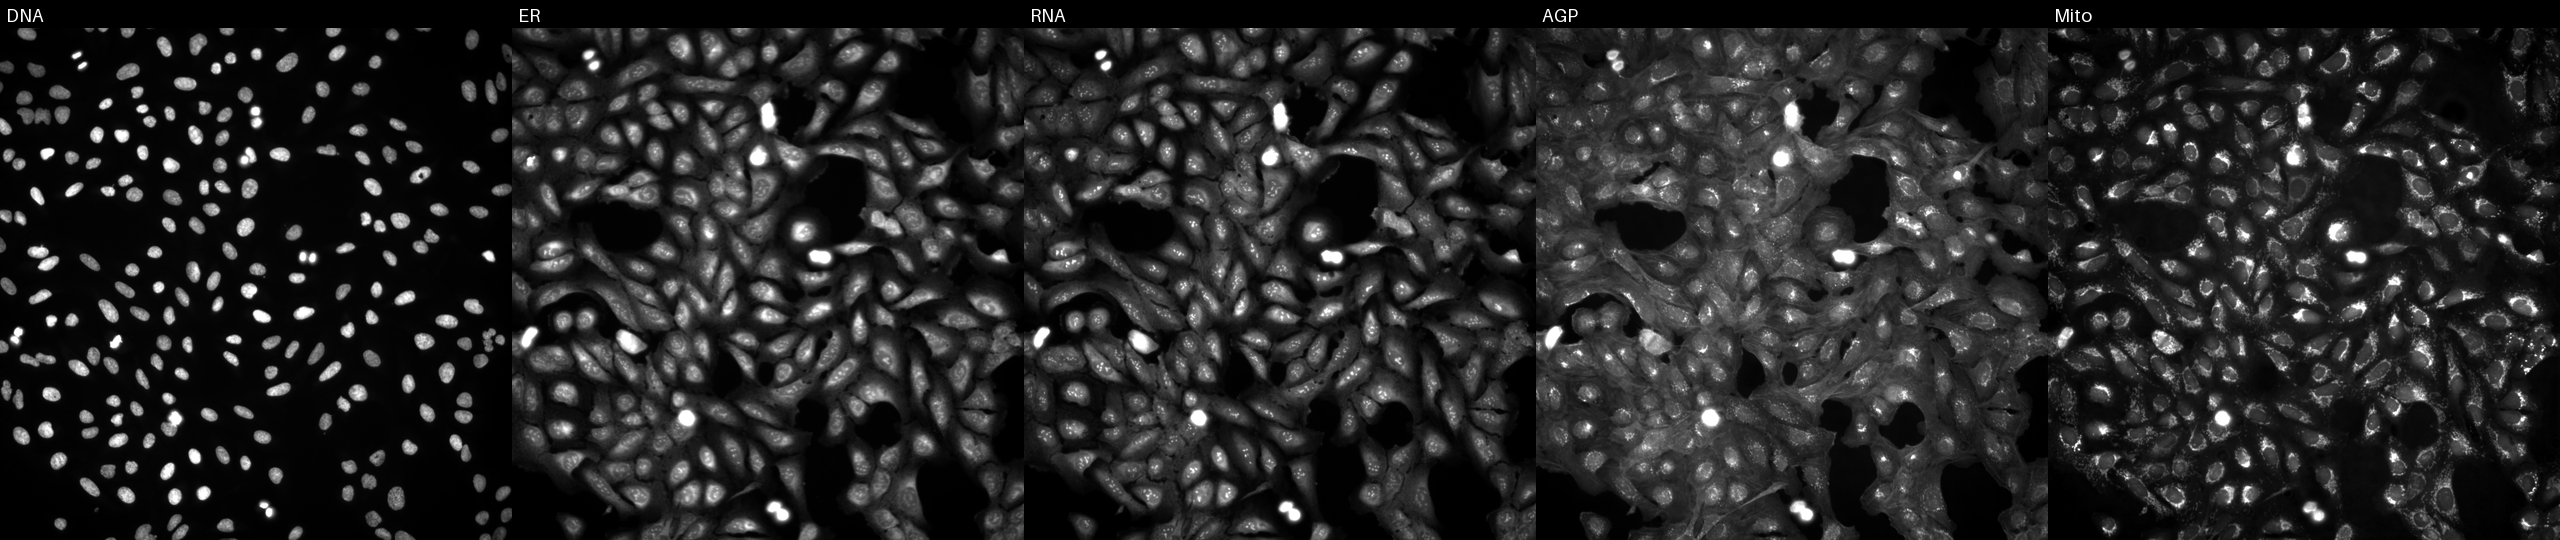
The five panels, left to right, show DNA (nuclei); ER (endoplasmic reticulum); RNA (nucleoli and cytoplasmic RNA); AGP (actin cytoskeleton, Golgi, and plasma membrane); Mito (mitochondria). U2OS osteosarcoma cells in an empty control well (no perturbation). Cell Painting assay, JUMP-CP dataset.